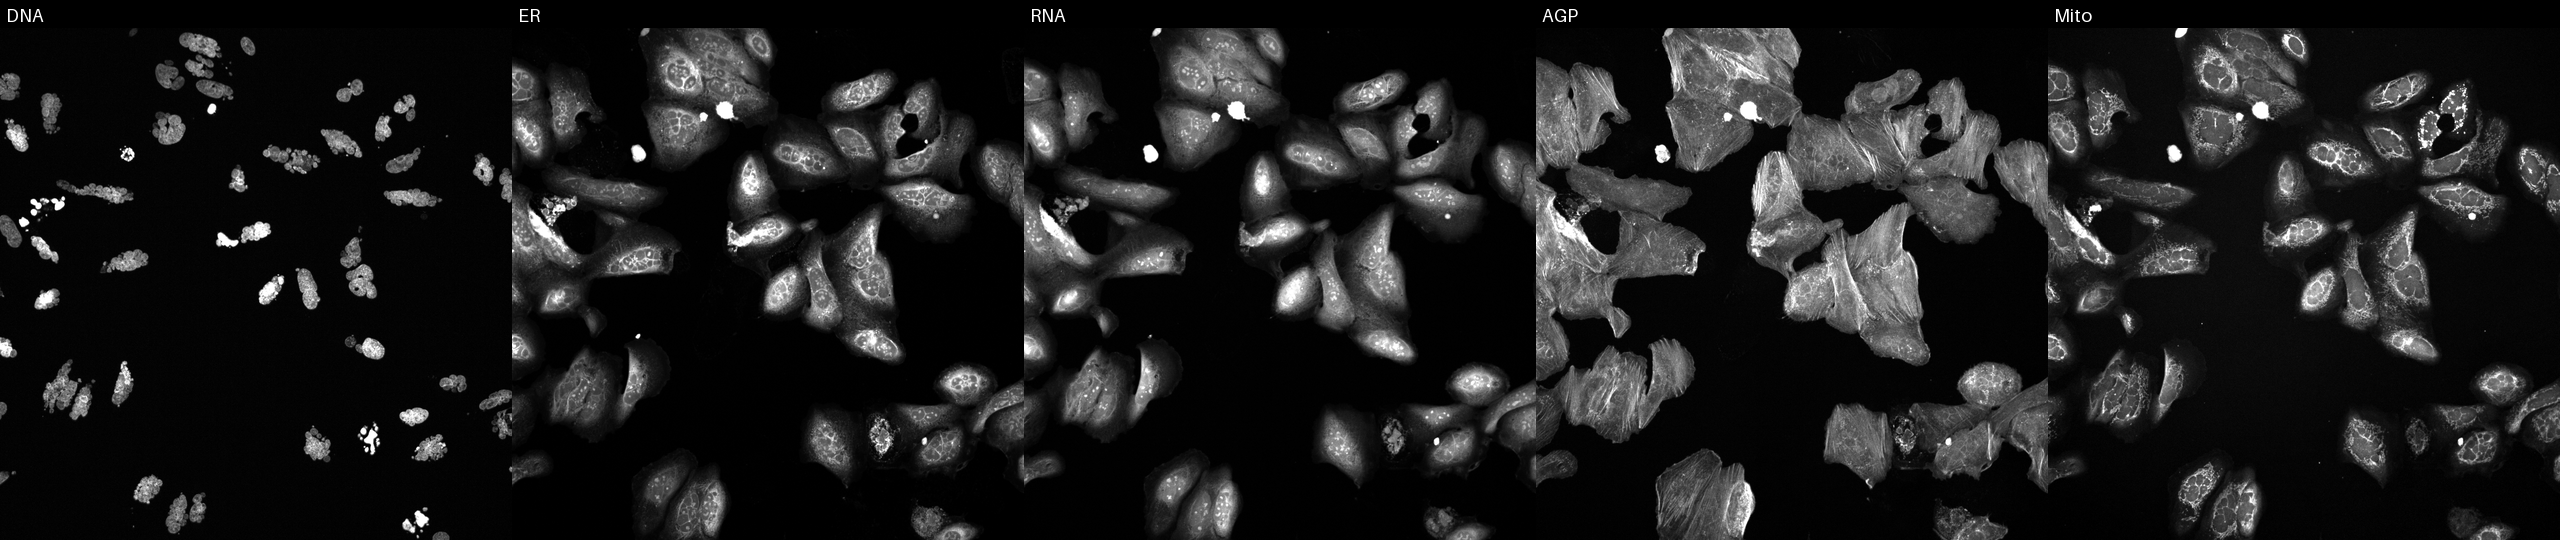
Five-channel Cell Painting image of U2OS cells exposed to a small-molecule compound. From left to right: DNA (nuclei); ER (endoplasmic reticulum); RNA (nucleoli and cytoplasmic RNA); AGP (actin cytoskeleton, Golgi, and plasma membrane); Mito (mitochondria).